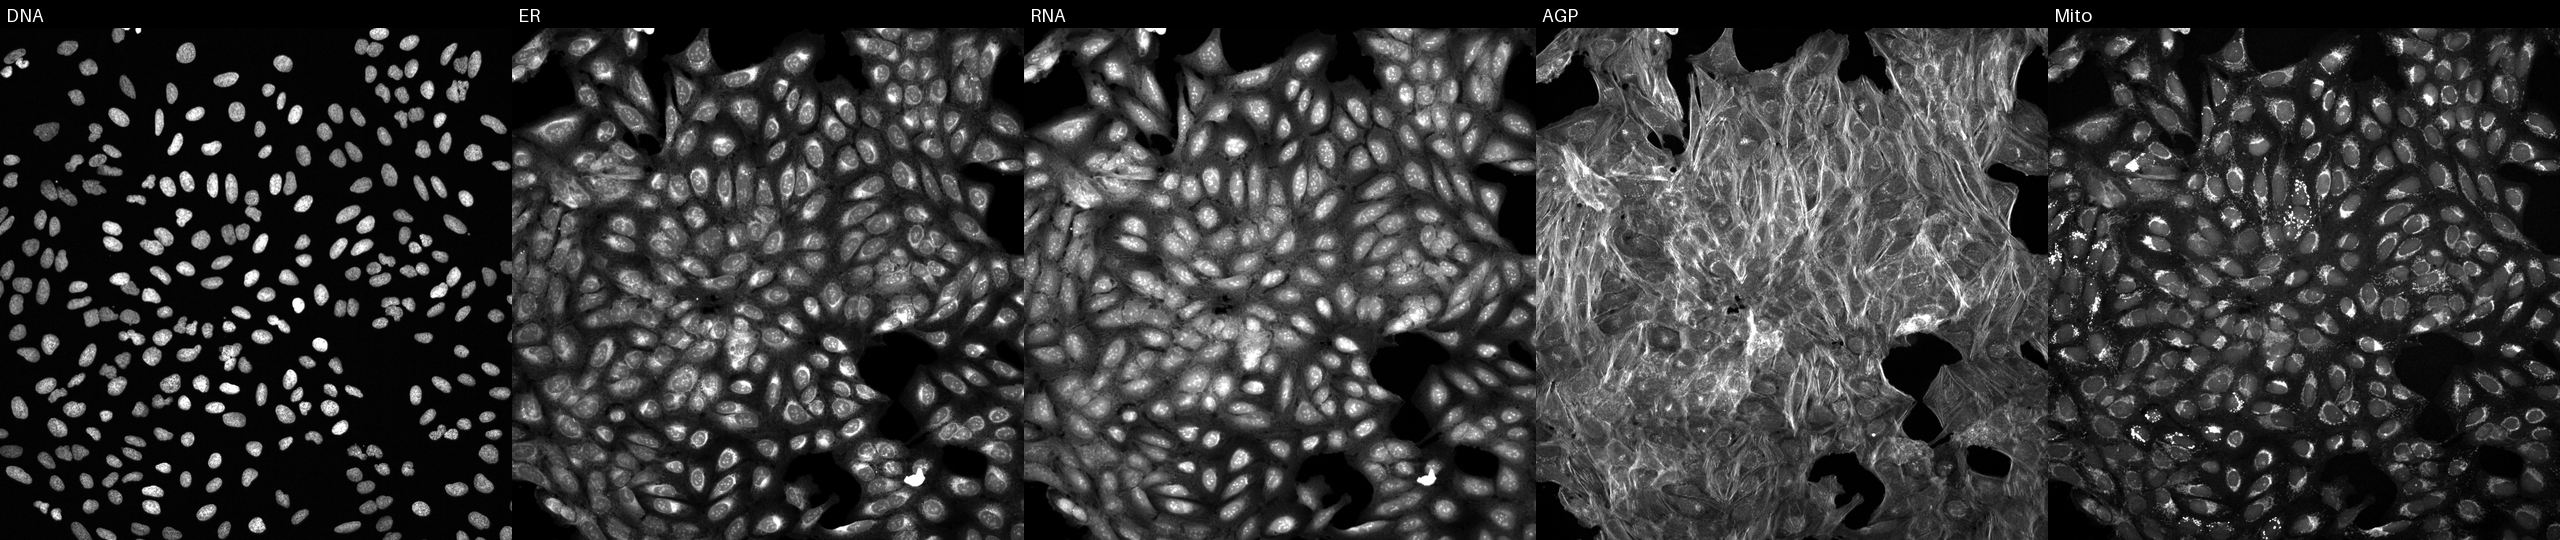
JUMP Cell Painting — TARGET2 plate. U2OS cells perturbed with a small-molecule compound (InChIKey VHOGYURTWQBHIL-UHFFFAOYSA-N). Channels (left→right): DNA, ER, RNA, AGP, and Mito. Source 6, plate 110000293081, well N10.